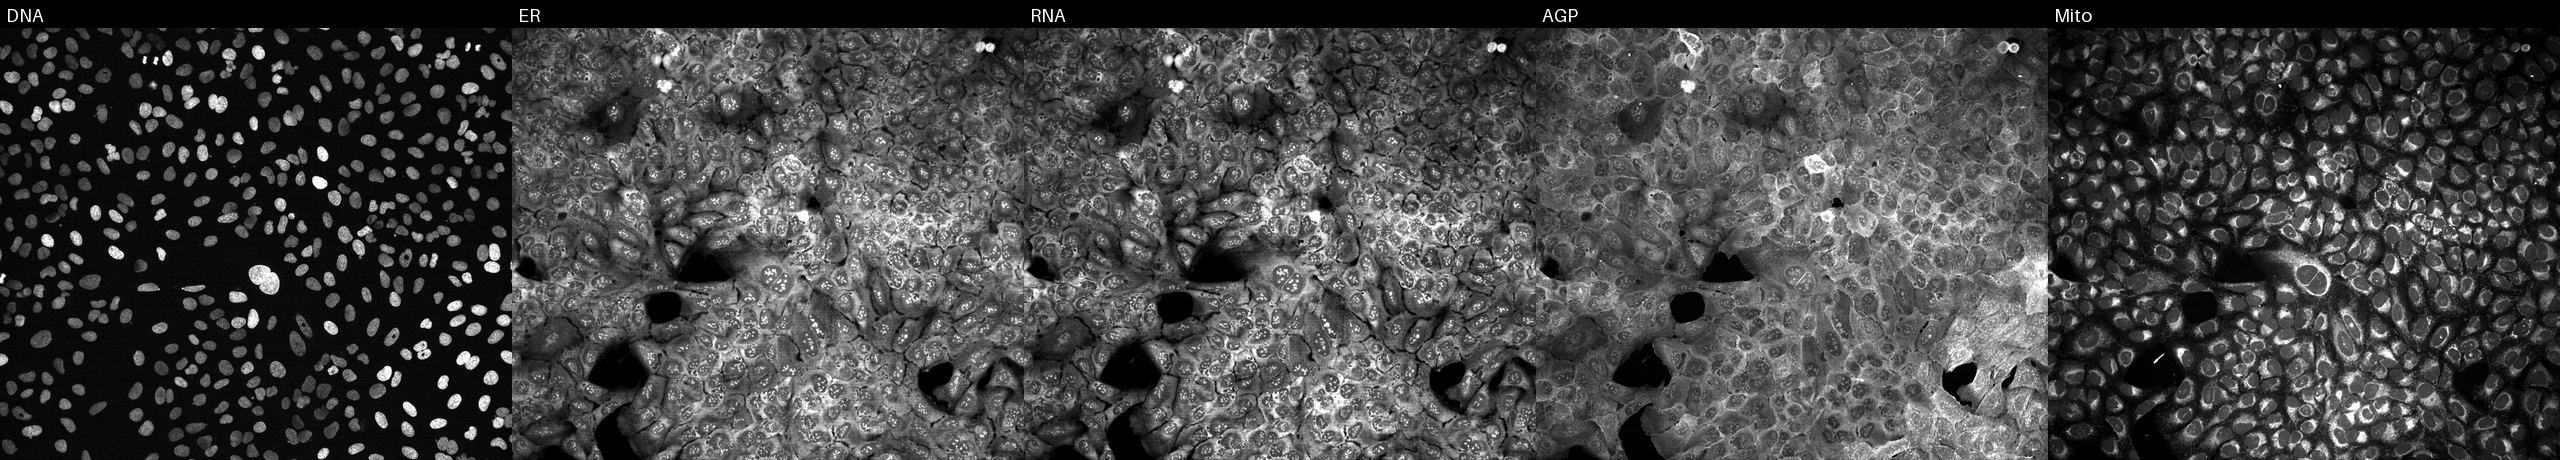
High-content fluorescence microscopy (Cell Painting). Cell line: U2OS. Perturbation: CRISPR-edited to disrupt FUT9 (JUMP id JCP2022_802518). Panels show, left to right, Hoechst 33342, concanavalin A, SYTO 14, phalloidin and WGA, MitoTracker. Source 13, plate CP-CC9-R3-02, well A11.